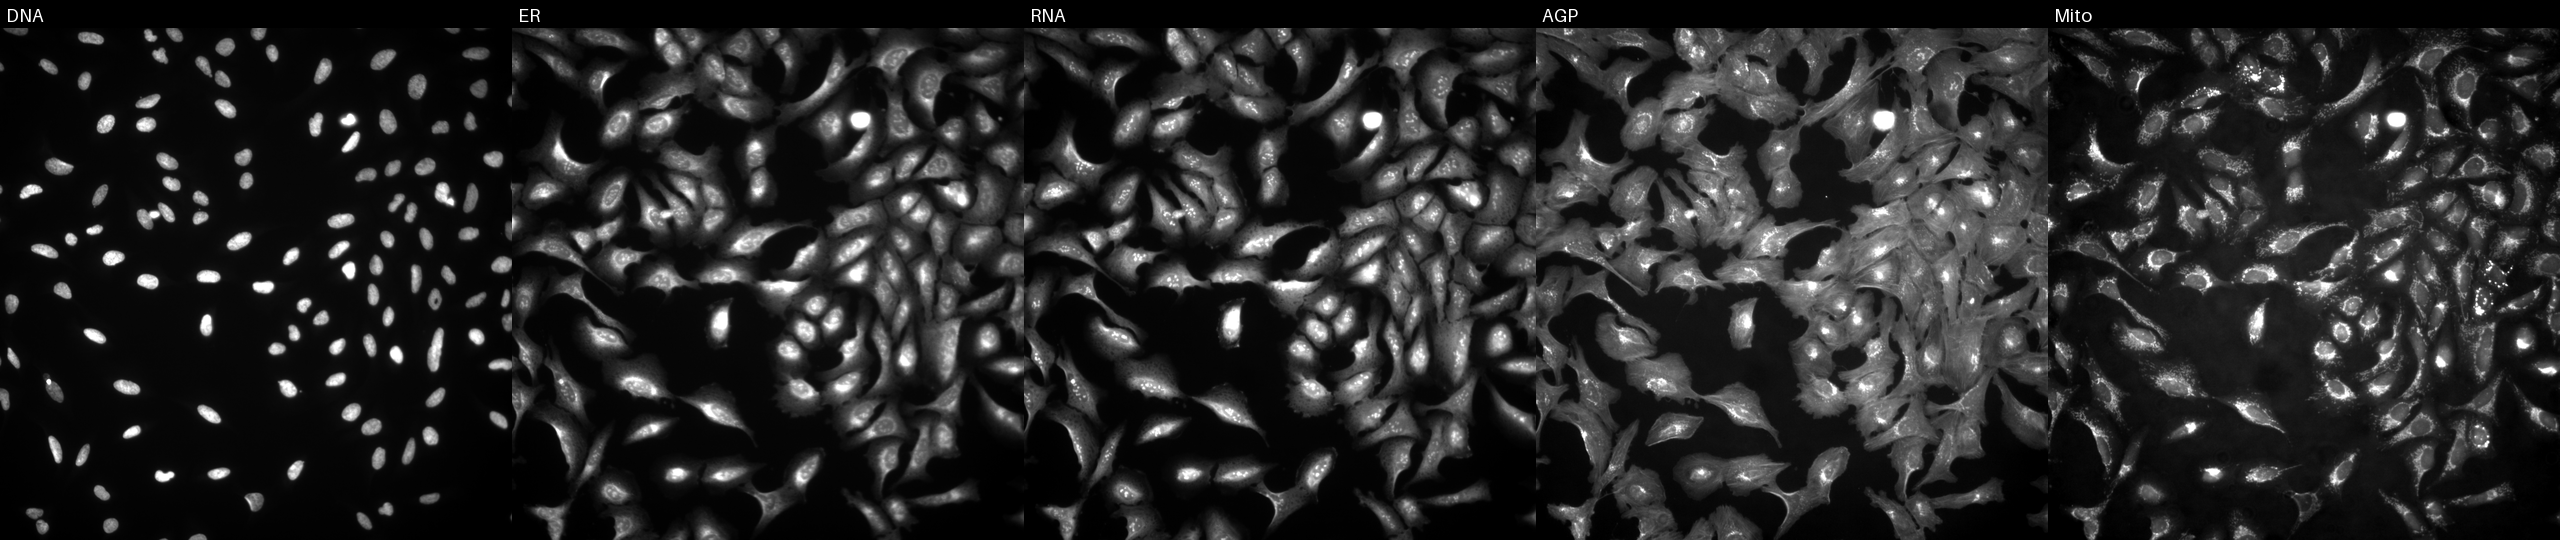
JUMP Cell Painting — ORF plate. U2OS cells overexpressing MRPL33 via ORF transduction (JUMP id JCP2022_902053). Panels show, left to right, Hoechst 33342, concanavalin A, SYTO 14, phalloidin and WGA, MitoTracker.